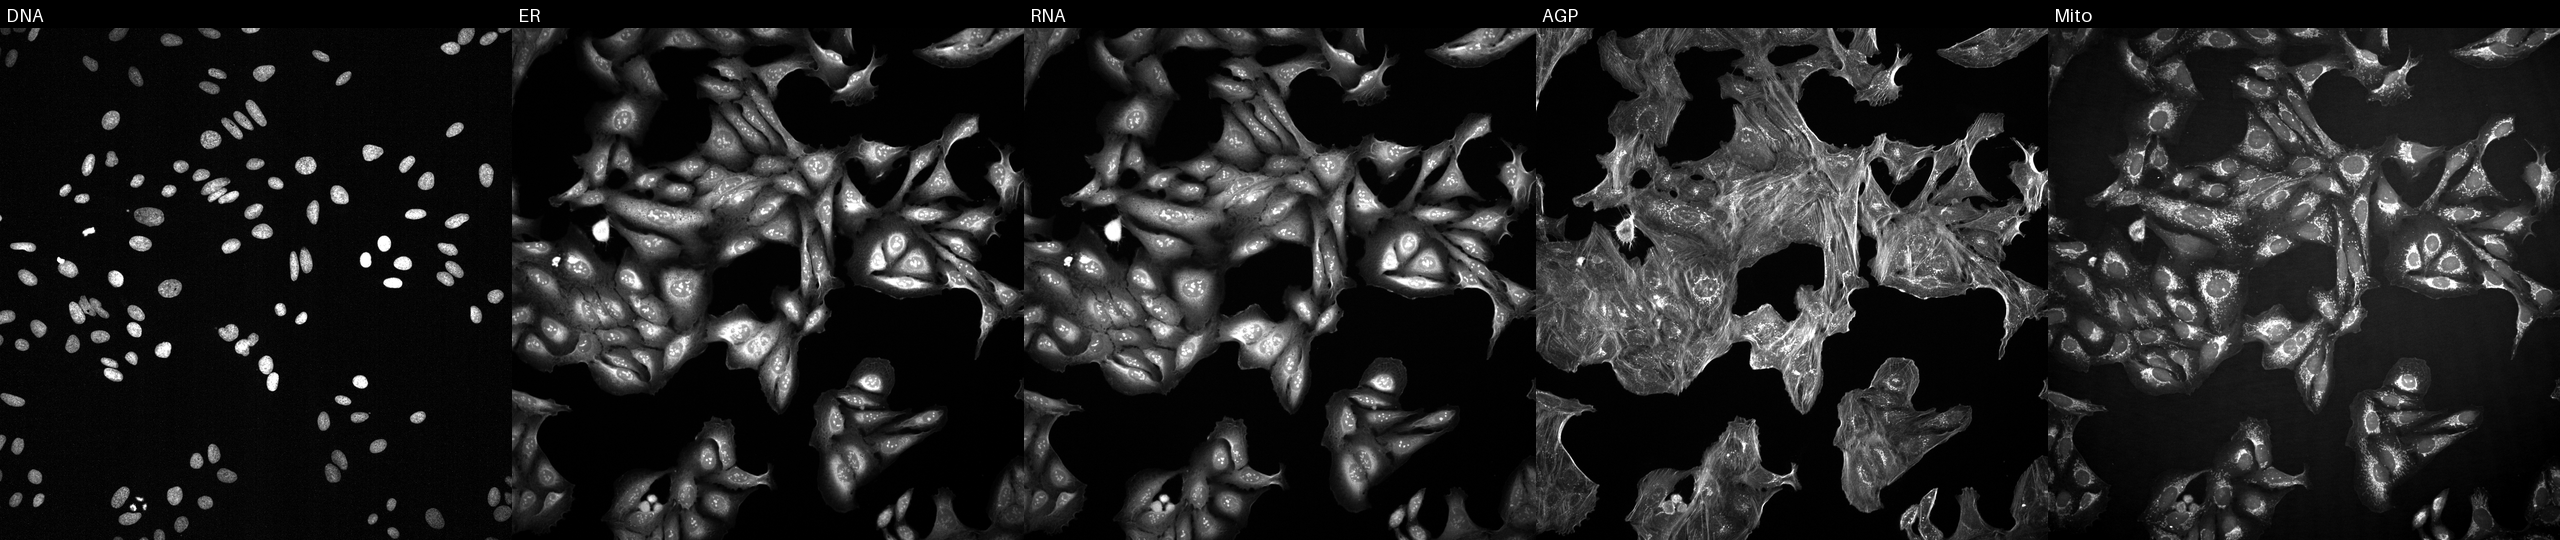
Five-channel Cell Painting image of U2OS cells treated with a small-molecule compound (InChIKey QUIIIYITNGOFEI-UHFFFAOYSA-N) [SMILES: Cc1ccc(-n2sc(=O)n(Cc3ccc(F)cc3)c2=O)cc1] (JUMP id JCP2022_075930). Panels show, left to right, DNA (nuclei); ER (endoplasmic reticulum); RNA (nucleoli and cytoplasmic RNA); AGP (actin cytoskeleton, Golgi, and plasma membrane); Mito (mitochondria). Source 2, plate 1053600674, well C12.